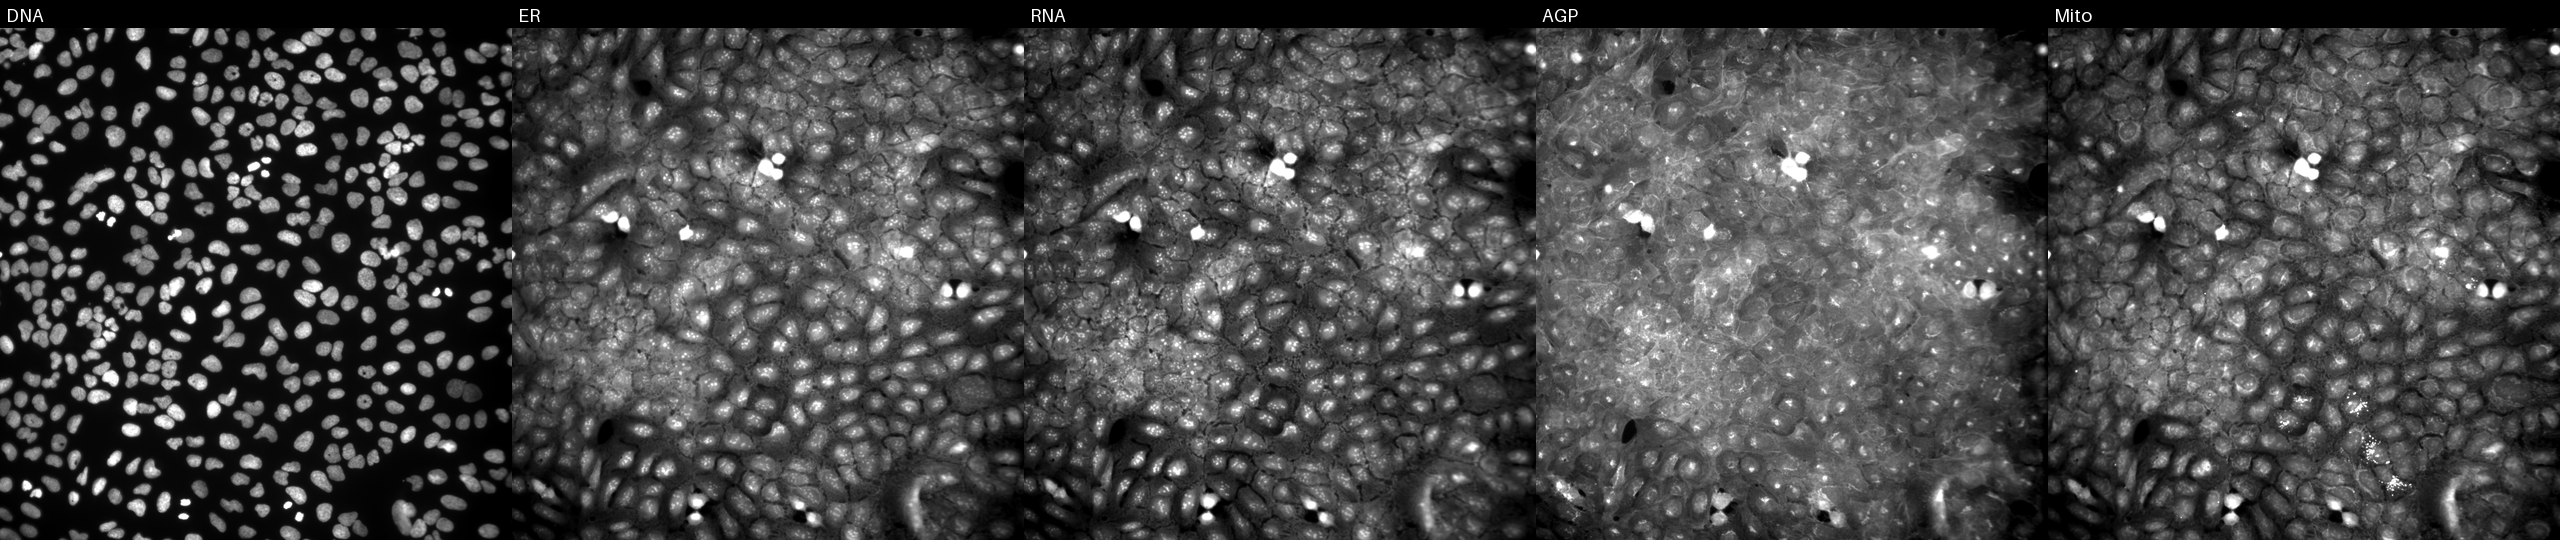
U2OS cells, Cell Painting assay, perturbed with a small-molecule compound (InChIKey QYHQHDWCPOHRKG-UHFFFAOYSA-N) (JUMP id JCP2022_076671). Panels show, left to right, DNA (nuclei); ER (endoplasmic reticulum); RNA (nucleoli and cytoplasmic RNA); AGP (actin cytoskeleton, Golgi, and plasma membrane); Mito (mitochondria). Each panel is percentile-stretched 16-bit fluorescence. Source 9, plate GR00003381, well H42.